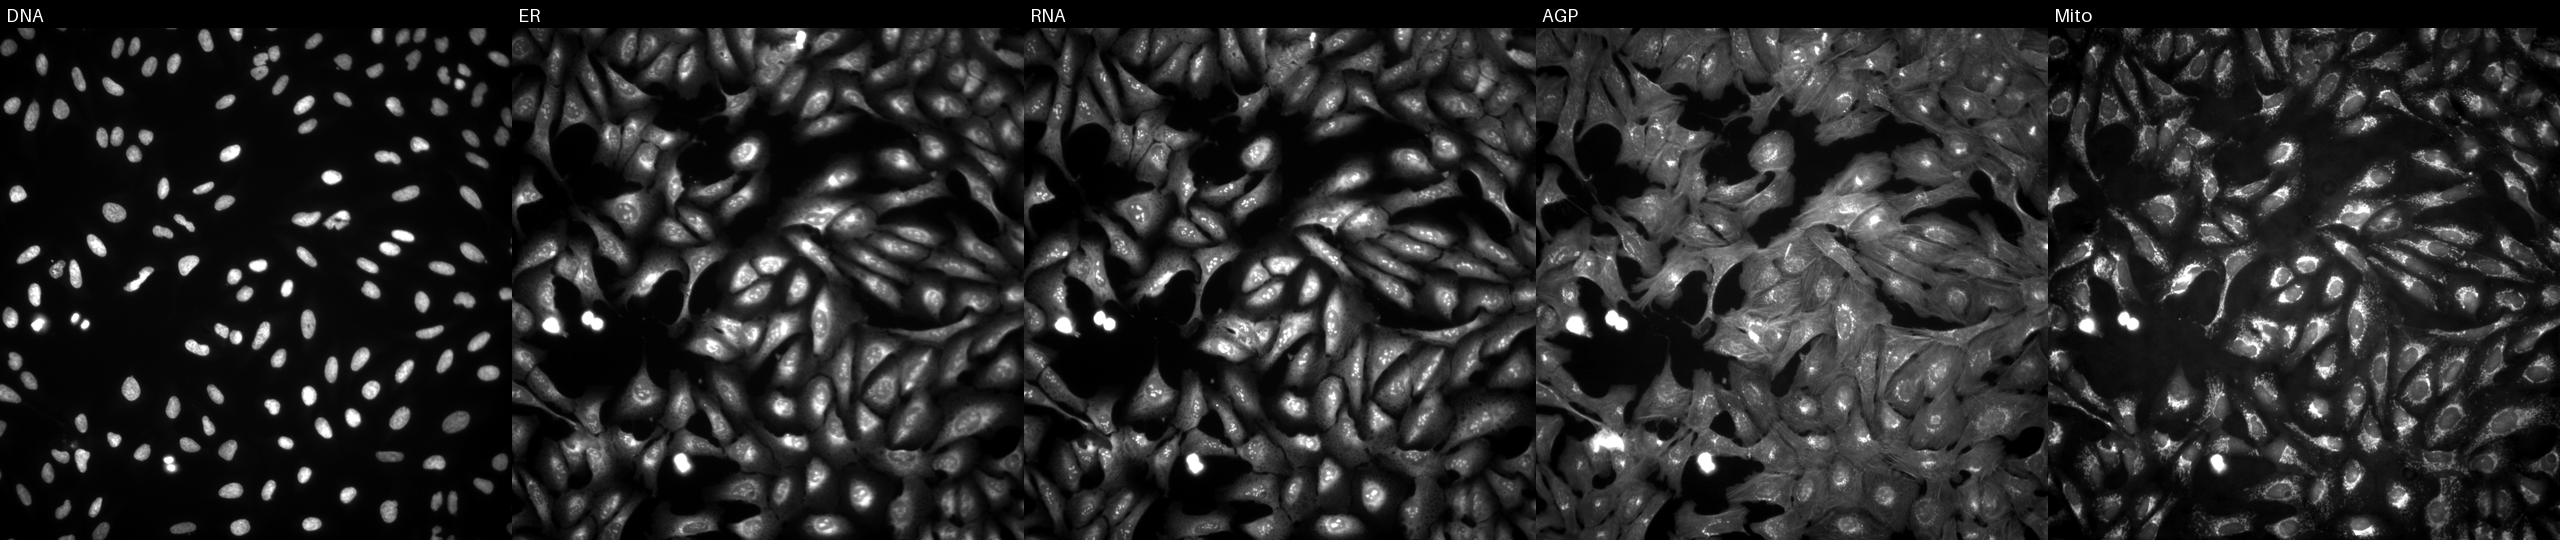
The five panels, left to right, show DNA, ER, RNA, AGP, and Mito. U2OS osteosarcoma cells expressing HcRed (ORF negative control) (JUMP id JCP2022_915129). Cell Painting assay, JUMP-CP dataset. Source 4, plate BR00123509, well I22.